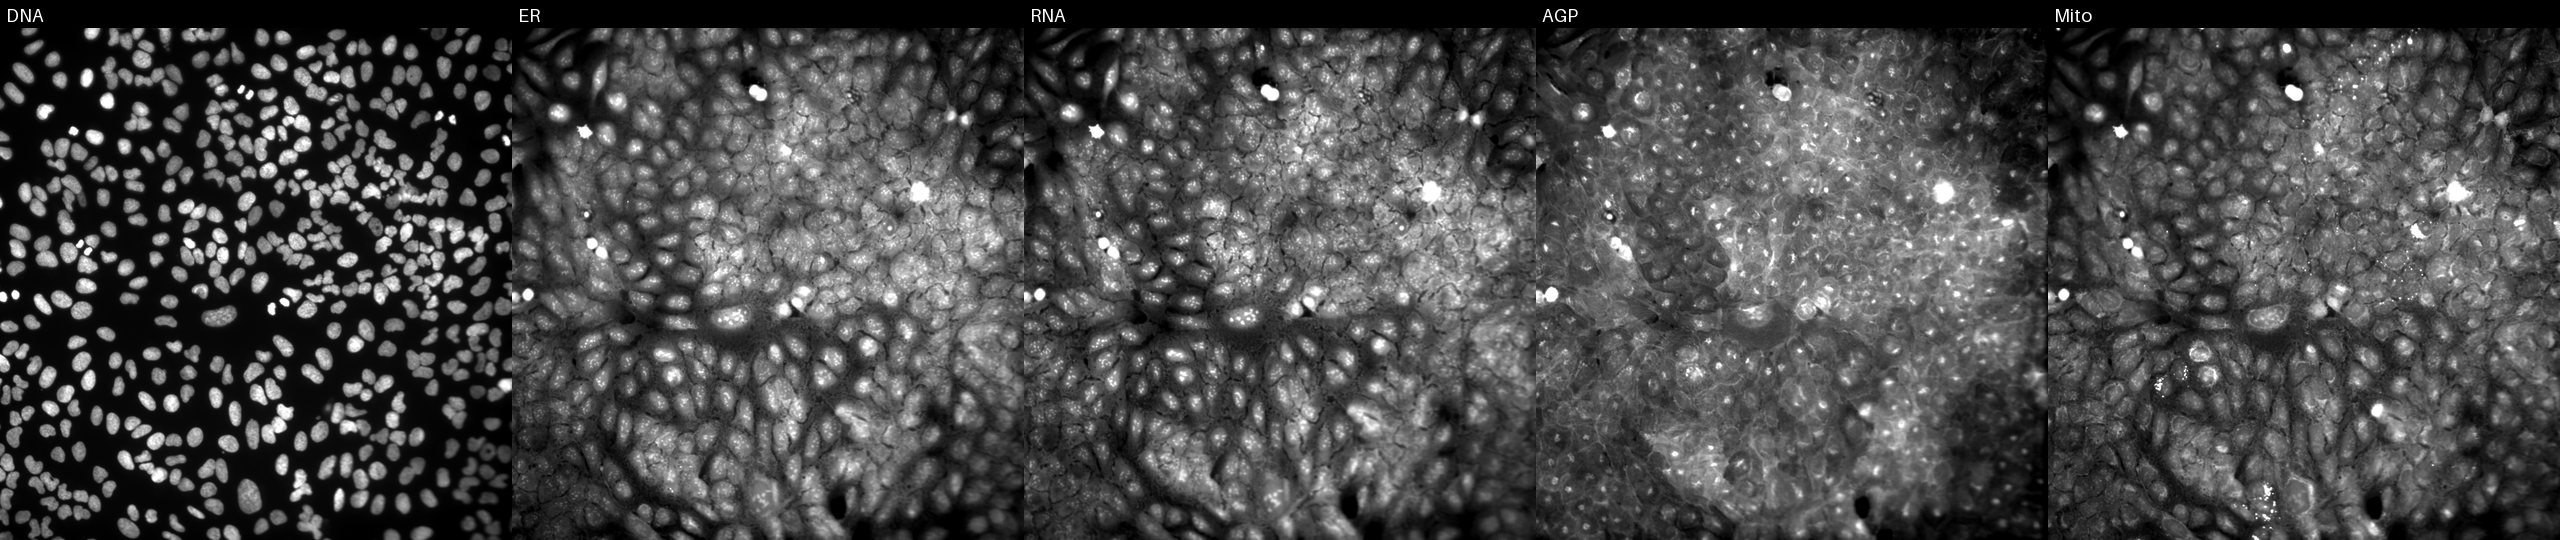
The five panels, left to right, show DNA (nuclei); ER (endoplasmic reticulum); RNA (nucleoli and cytoplasmic RNA); AGP (actin cytoskeleton, Golgi, and plasma membrane); Mito (mitochondria). U2OS osteosarcoma cells perturbed with a small-molecule compound [SMILES: O=C(COc1ccc(Br)cc1)N1CCc2ccccc2C1] (JUMP id JCP2022_099301). Cell Painting assay, JUMP-CP dataset. Source 9, plate GR00003381, well Z42.